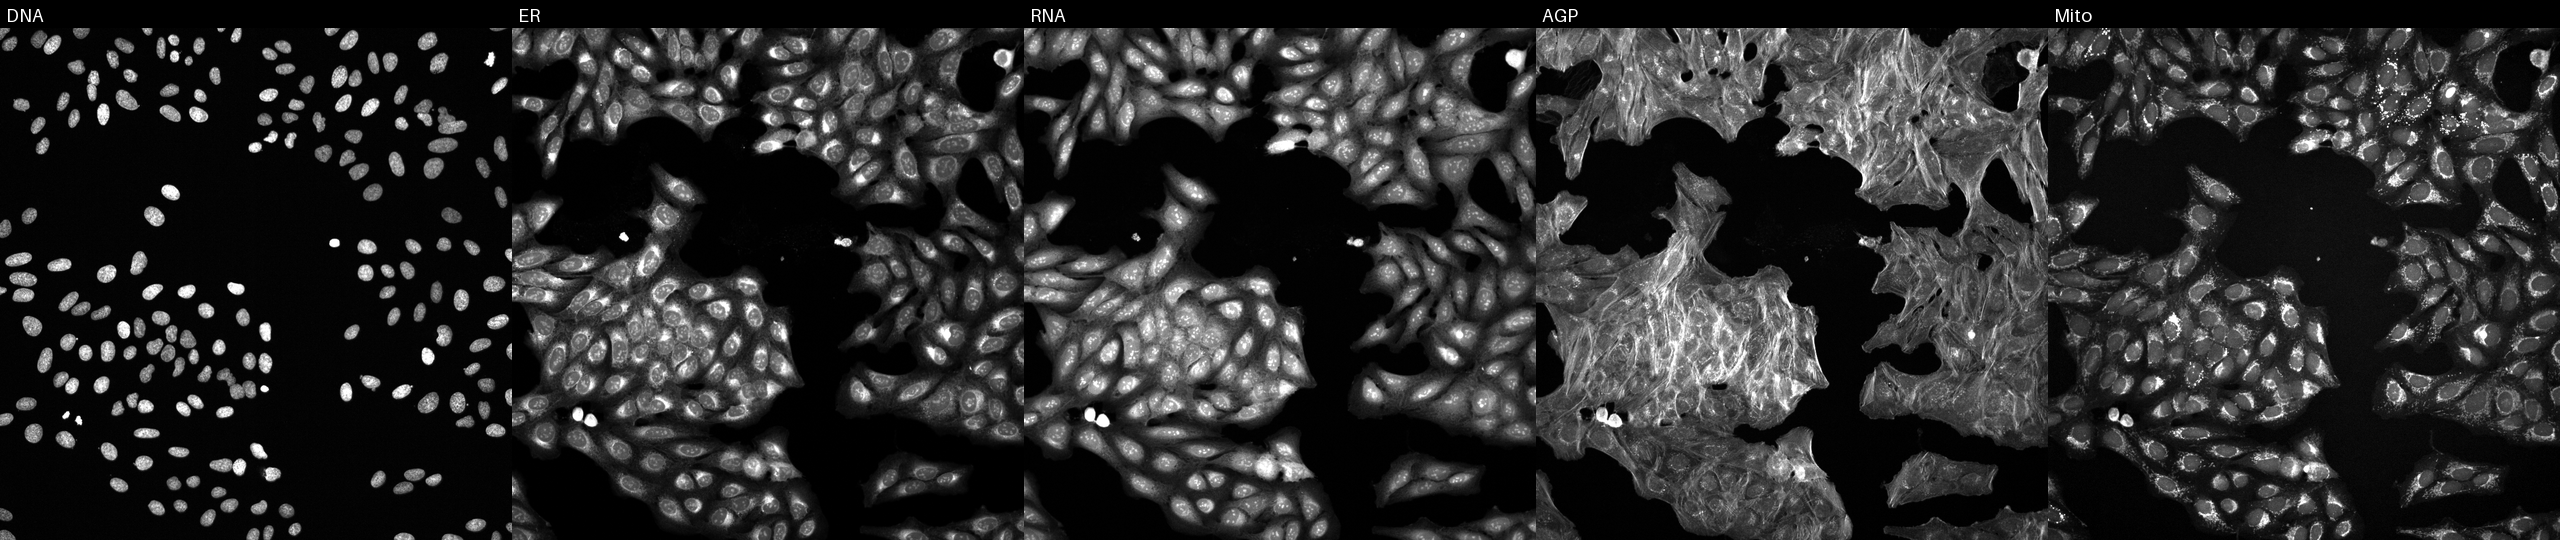
From left to right: Hoechst 33342, concanavalin A, SYTO 14, phalloidin and WGA, MitoTracker. U2OS osteosarcoma cells perturbed with a small-molecule compound (InChIKey HULPONUAINYLQQ-UHFFFAOYSA-N). Cell Painting assay, JUMP-CP dataset.